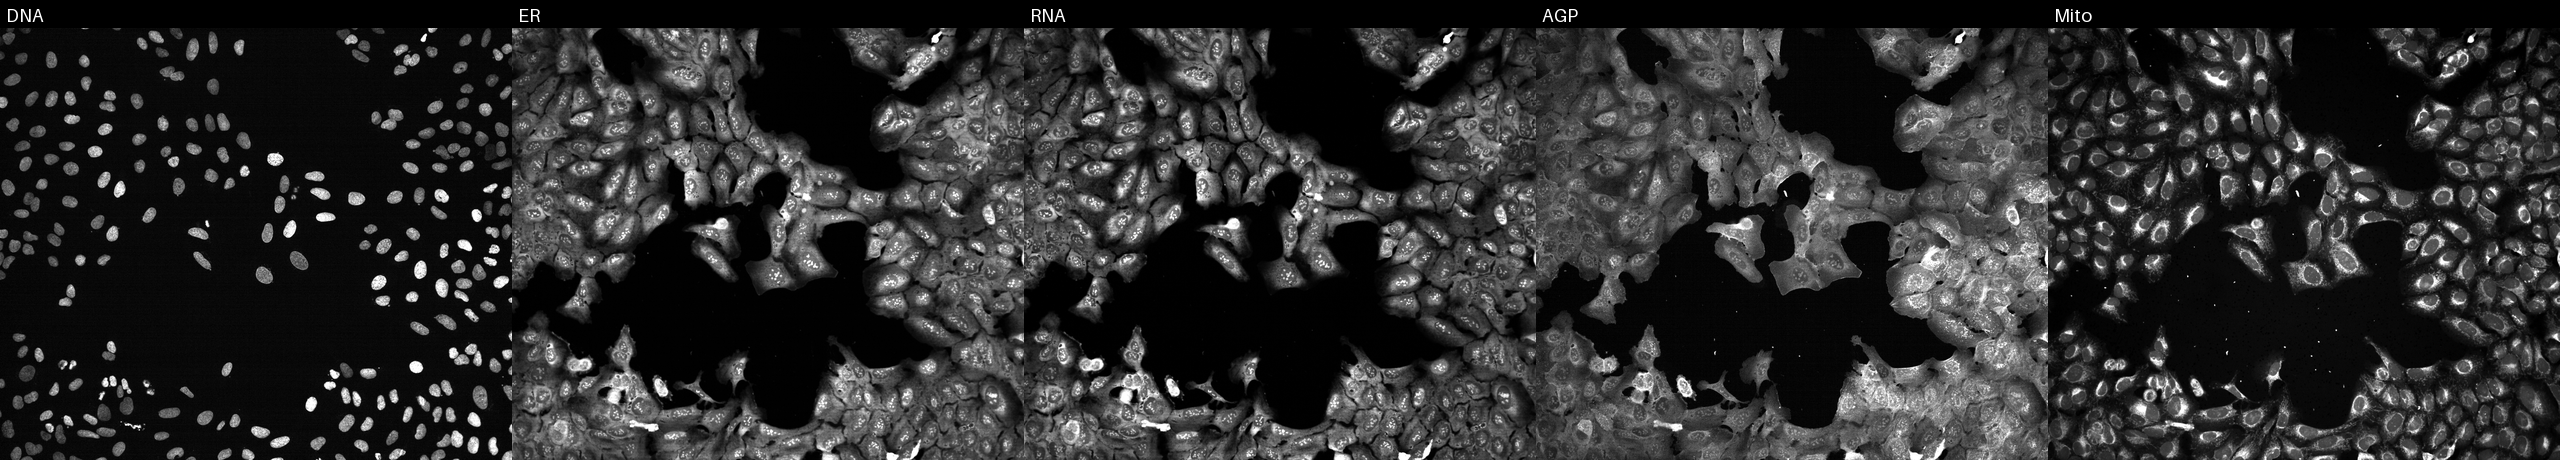
U2OS cells, Cell Painting assay, with AKAP4 knocked out by CRISPR (JUMP id JCP2022_800353). Panels show, left to right, DNA (nuclei); ER (endoplasmic reticulum); RNA (nucleoli and cytoplasmic RNA); AGP (actin cytoskeleton, Golgi, and plasma membrane); Mito (mitochondria). Each panel is percentile-stretched 16-bit fluorescence.